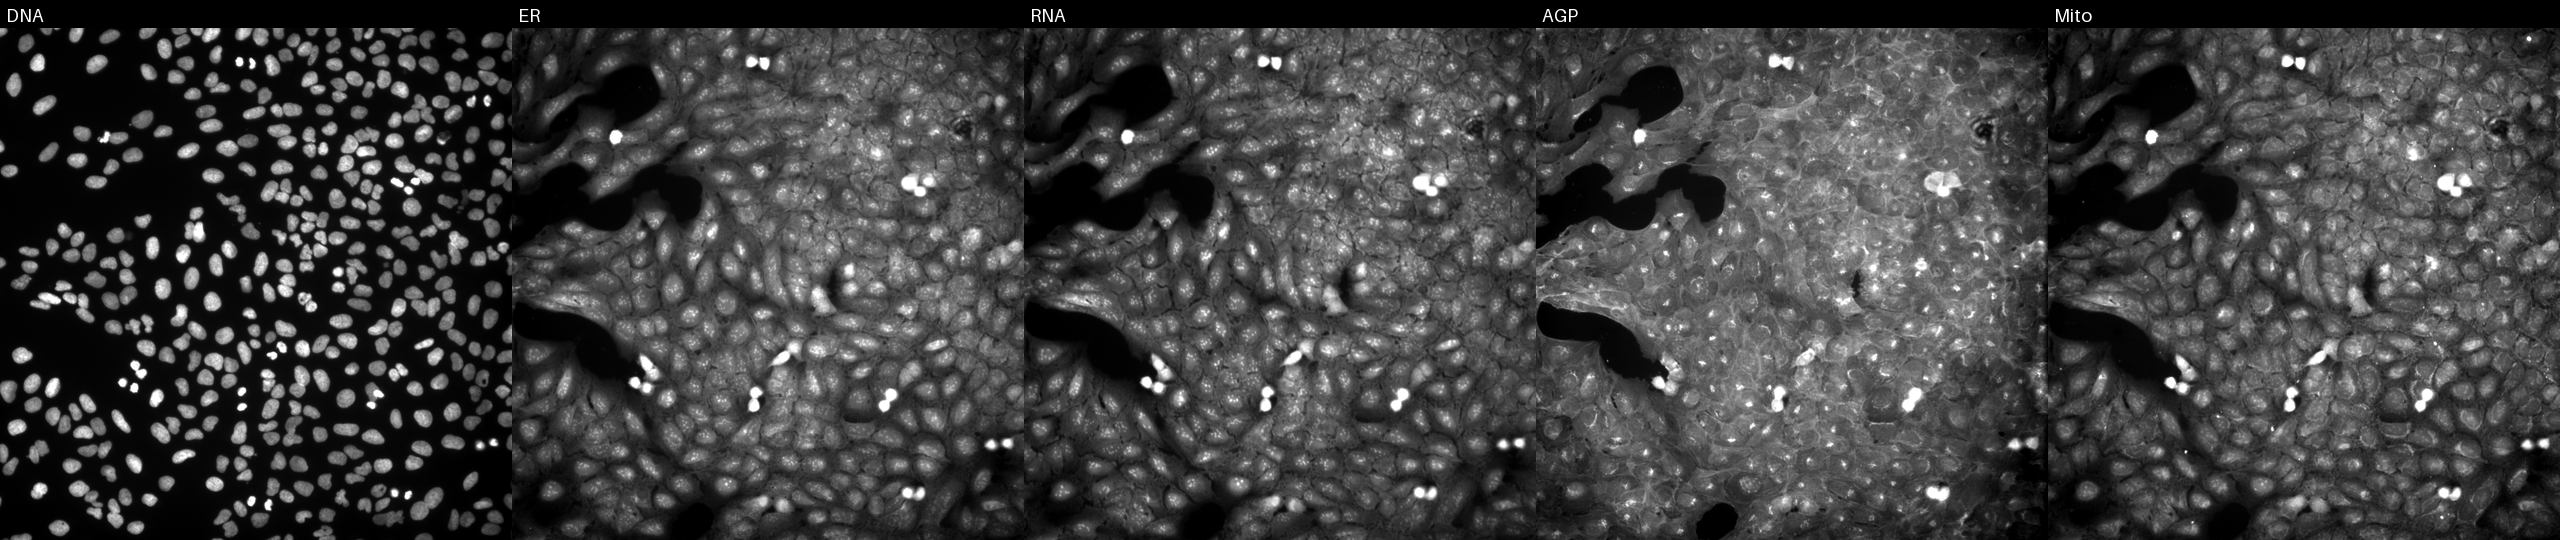
Five-channel Cell Painting image of U2OS cells exposed to a small-molecule compound (InChIKey FFPMXICGYCCVGZ-UHFFFAOYSA-N) (JUMP id JCP2022_020342). The five panels, left to right, show DNA, ER, RNA, AGP, and Mito. Source 9, plate GR00003381, well E30.